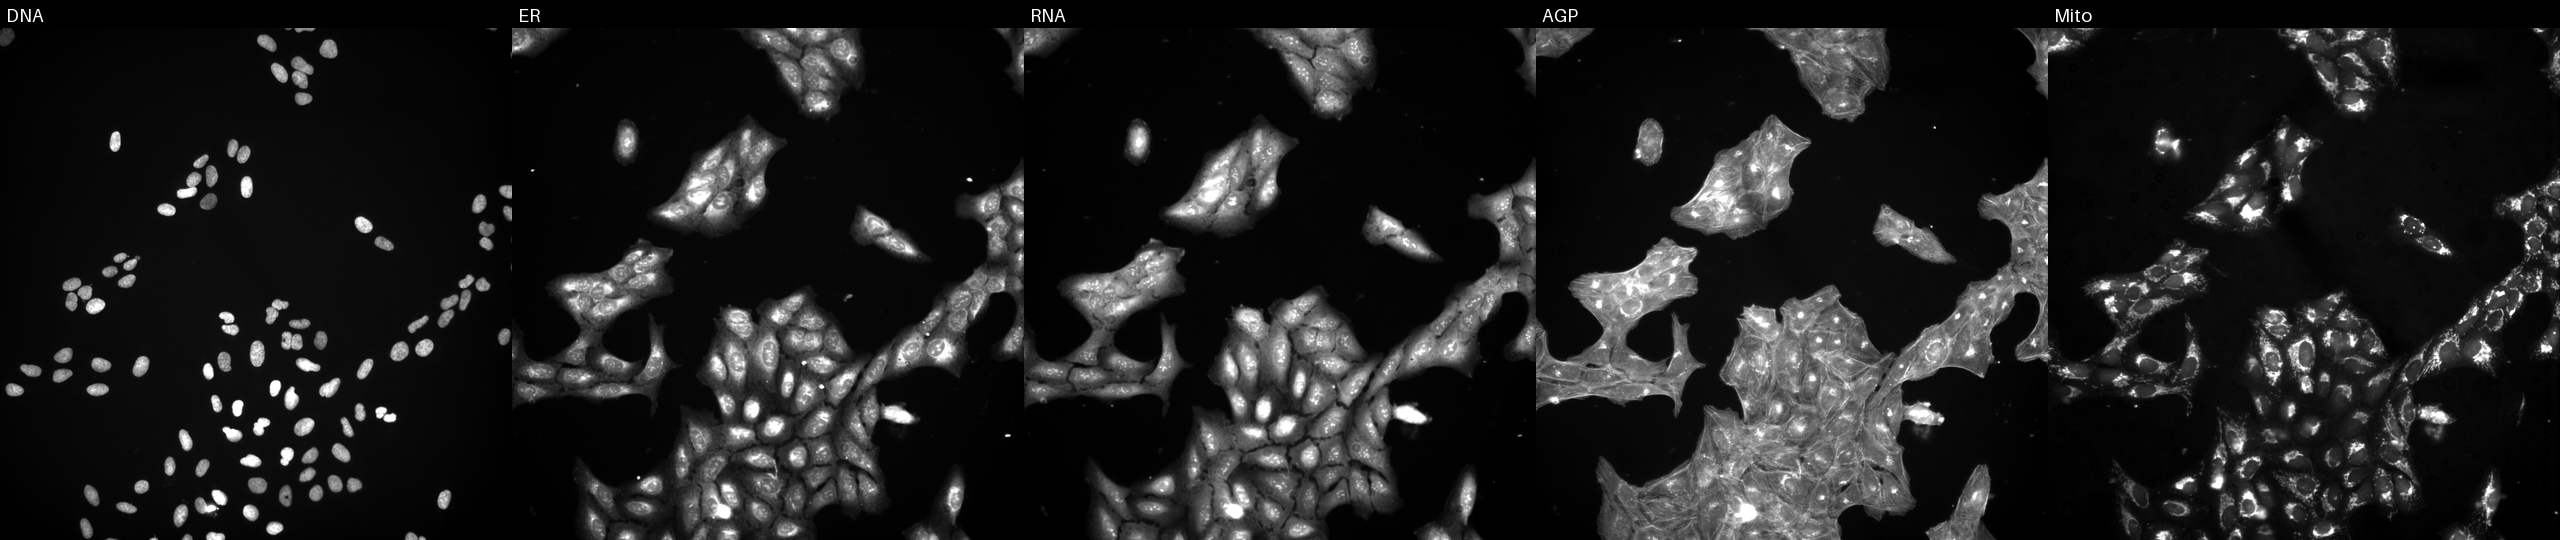
High-content fluorescence microscopy (Cell Painting). Cell line: U2OS. Perturbation: treated with DMSO vehicle only (negative control) (JUMP id JCP2022_033924). Panels show, left to right, DNA (nuclei); ER (endoplasmic reticulum); RNA (nucleoli and cytoplasmic RNA); AGP (actin cytoskeleton, Golgi, and plasma membrane); Mito (mitochondria).